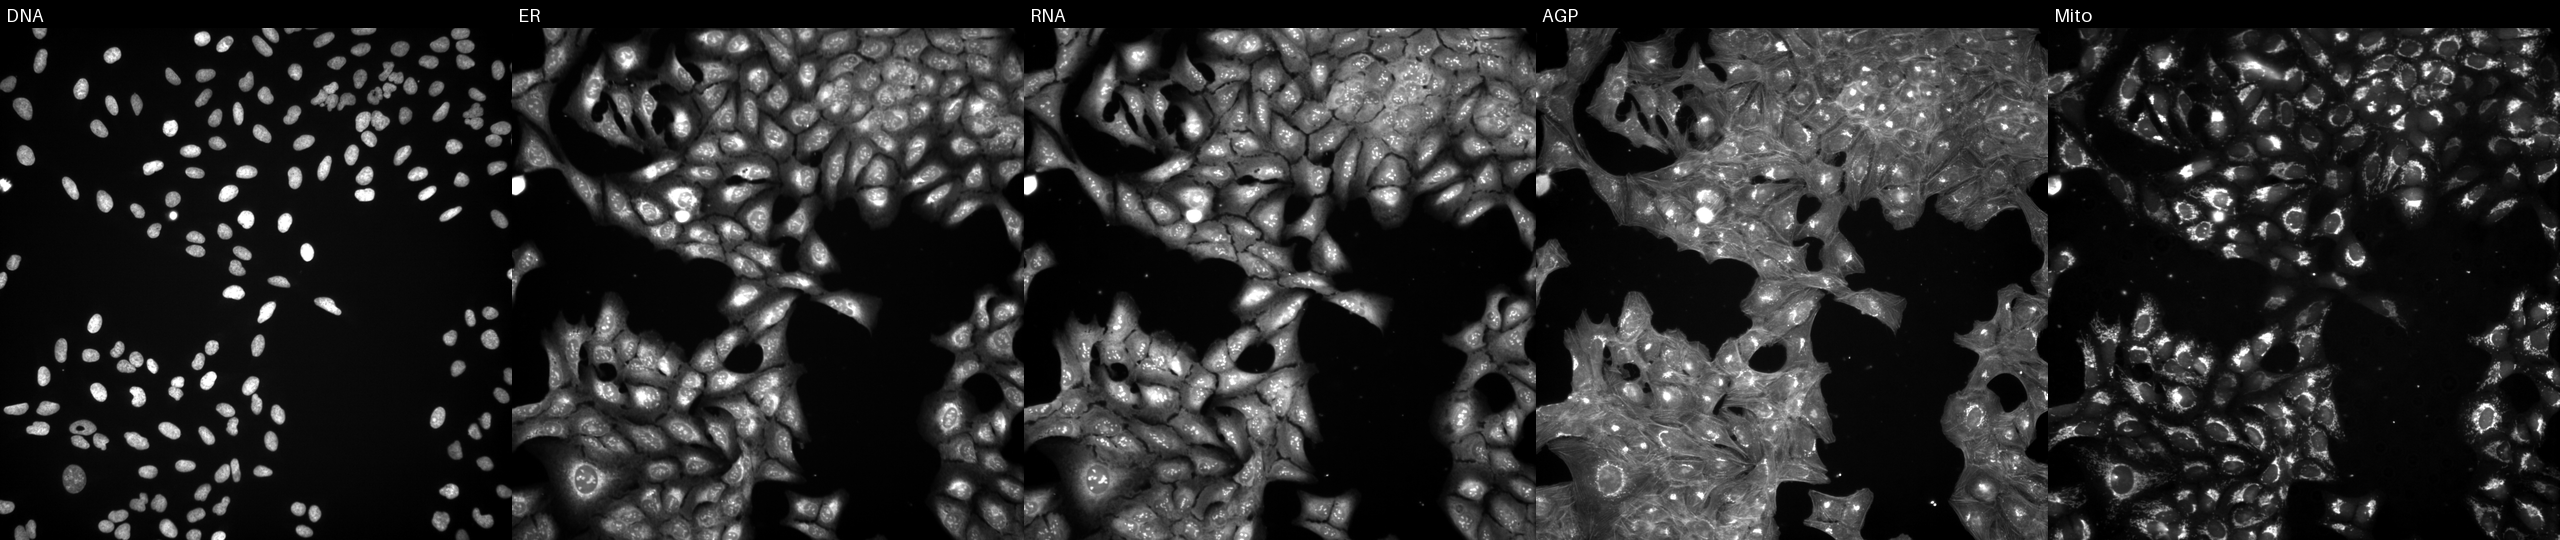
JUMP Cell Painting — COMPOUND plate. U2OS cells in an empty control well (no perturbation). The five panels, left to right, show Hoechst 33342, concanavalin A, SYTO 14, phalloidin and WGA, MitoTracker. Source 3, plate BR5867b3, well K10.